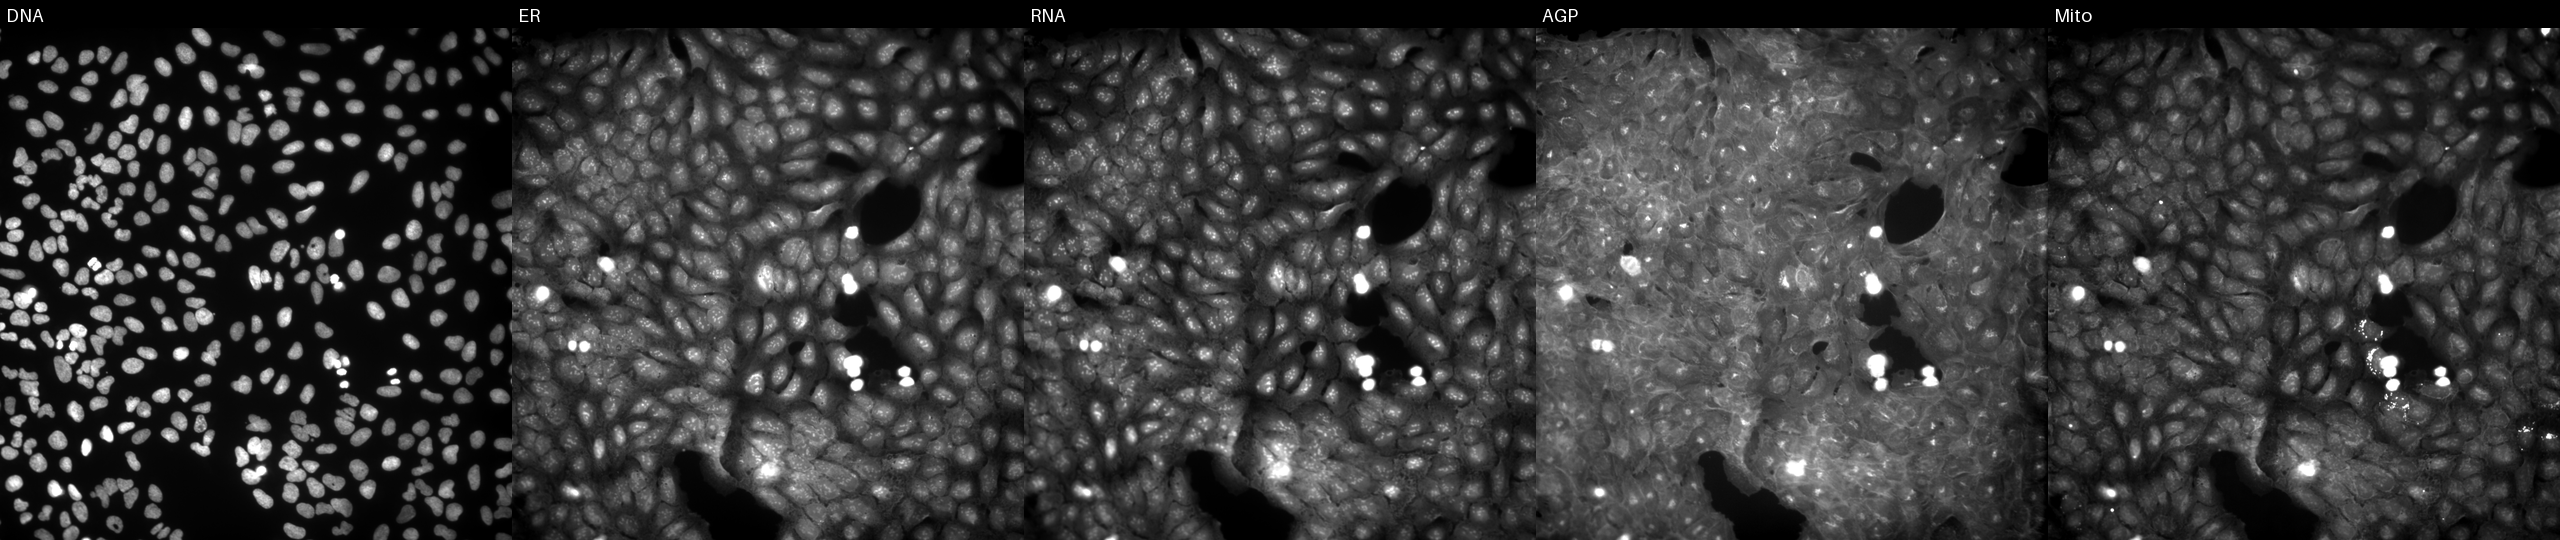
High-content fluorescence microscopy (Cell Painting). Cell line: U2OS. Perturbation: exposed to a small-molecule compound [SMILES: Oc1cc(Cc2ccc(Cl)cc2)c(O)n1Cc1ccccc1]. The five panels, left to right, show DNA, ER, RNA, AGP, and Mito.